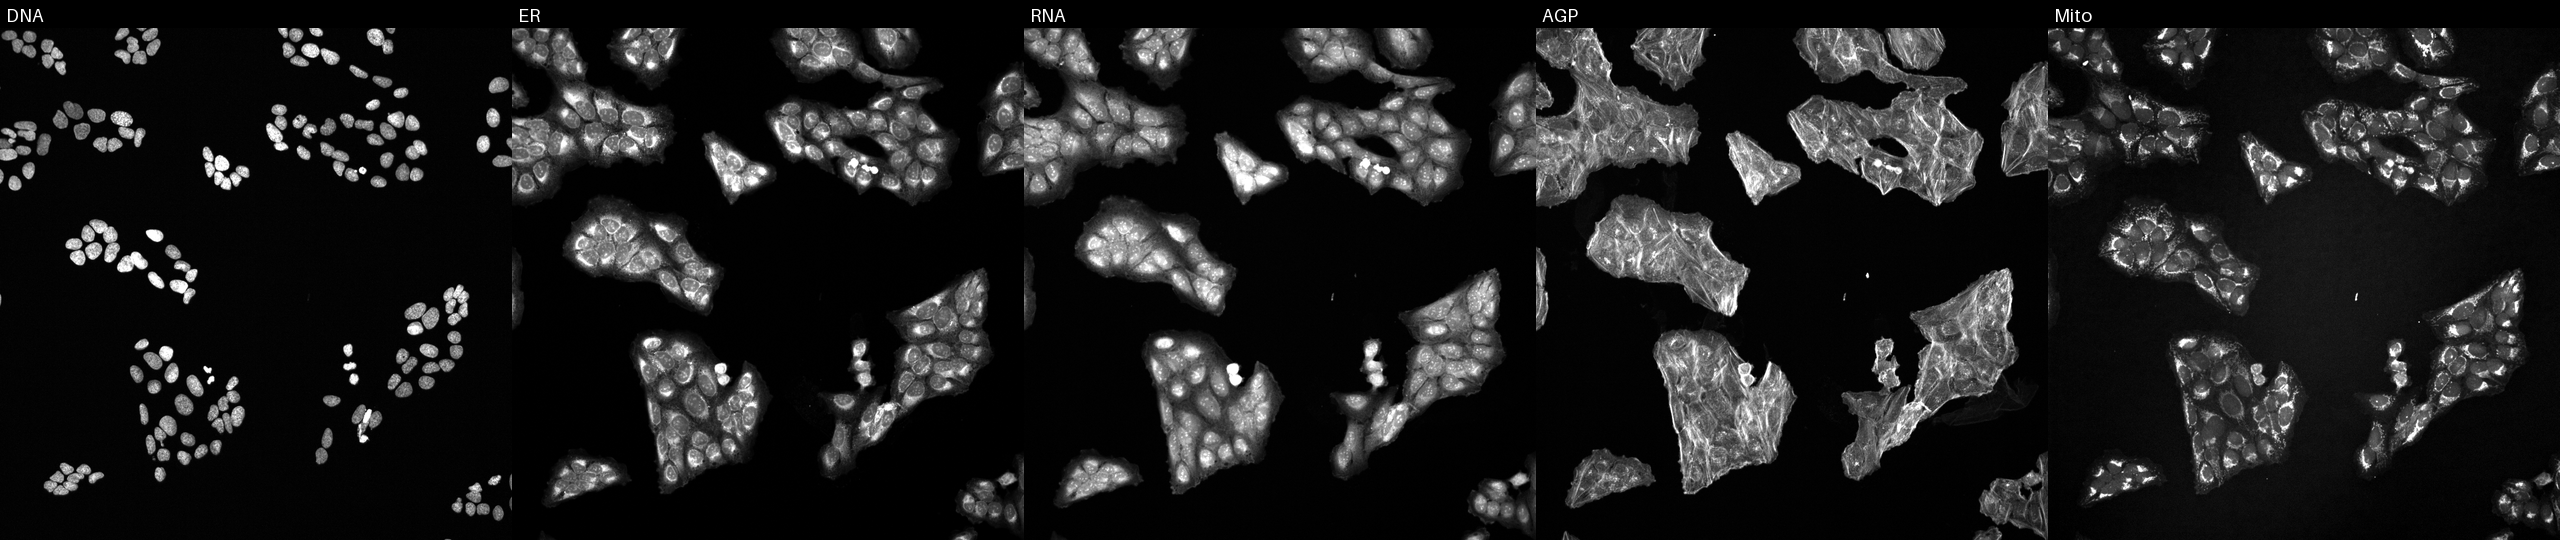
Panels show, left to right, DNA (nuclei); ER (endoplasmic reticulum); RNA (nucleoli and cytoplasmic RNA); AGP (actin cytoskeleton, Golgi, and plasma membrane); Mito (mitochondria). U2OS osteosarcoma cells perturbed with a small-molecule compound (InChIKey ZVPDNRVYHLRXLX-UHFFFAOYSA-N) (JUMP id JCP2022_115963). Cell Painting assay, JUMP-CP dataset. Source 6, plate 110000293081, well B04.